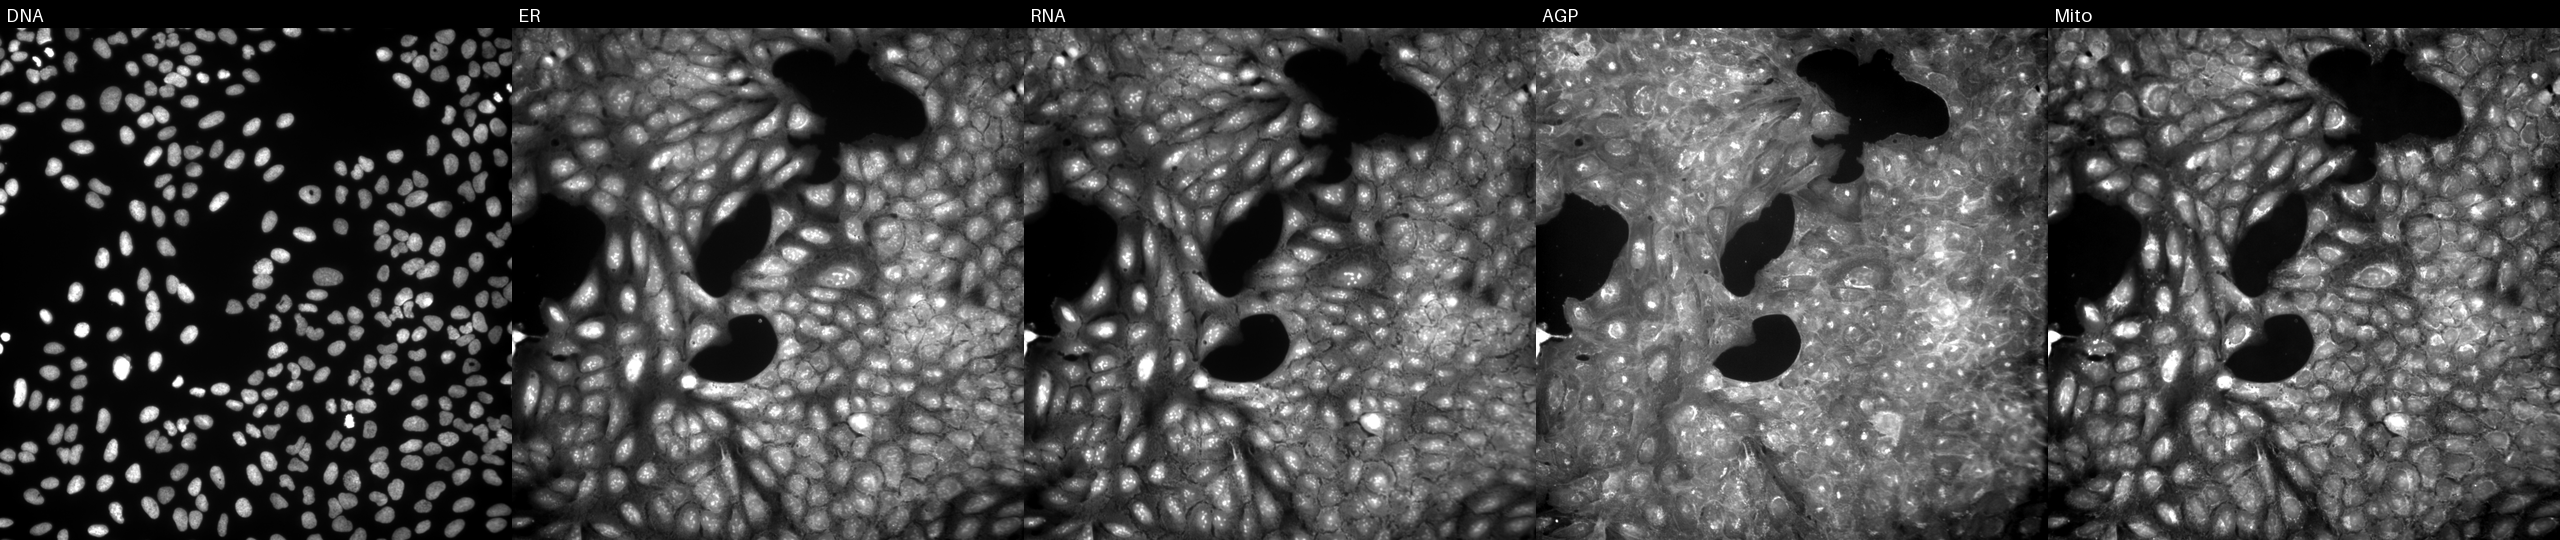
Five-channel Cell Painting image of U2OS cells exposed to a small-molecule compound (InChIKey GYZIJDSQMMANKN-UHFFFAOYSA-N) (JUMP id JCP2022_028648). From left to right: Hoechst 33342, concanavalin A, SYTO 14, phalloidin and WGA, MitoTracker. Source 9, plate GR00003381, well M39.